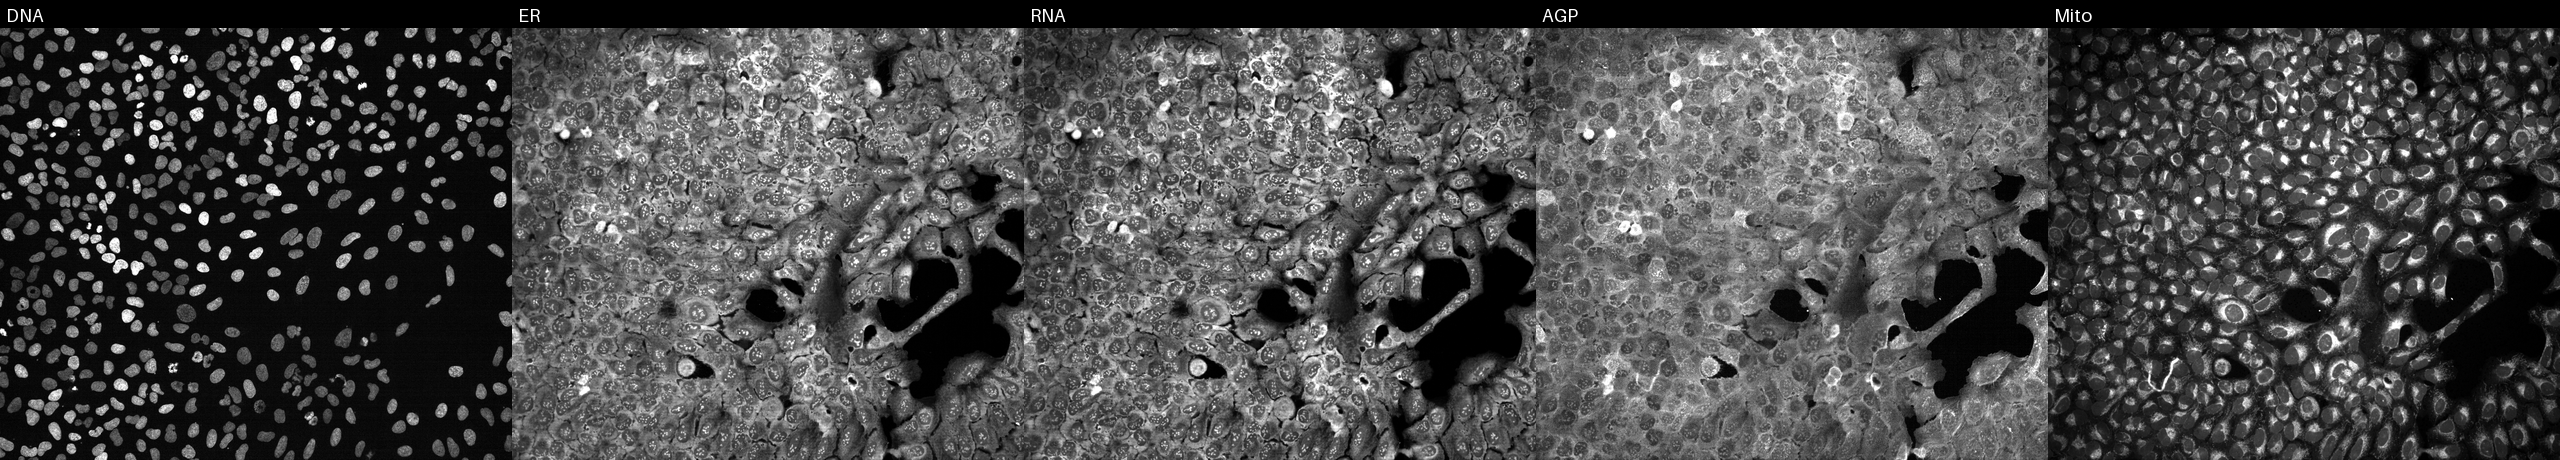
U2OS cells, Cell Painting assay, following CRISPR knockout of EBPL (JUMP id JCP2022_801985). From left to right: DNA (nuclei); ER (endoplasmic reticulum); RNA (nucleoli and cytoplasmic RNA); AGP (actin cytoskeleton, Golgi, and plasma membrane); Mito (mitochondria). Each panel is percentile-stretched 16-bit fluorescence. Source 13, plate CP-CC9-R3-02, well L10.